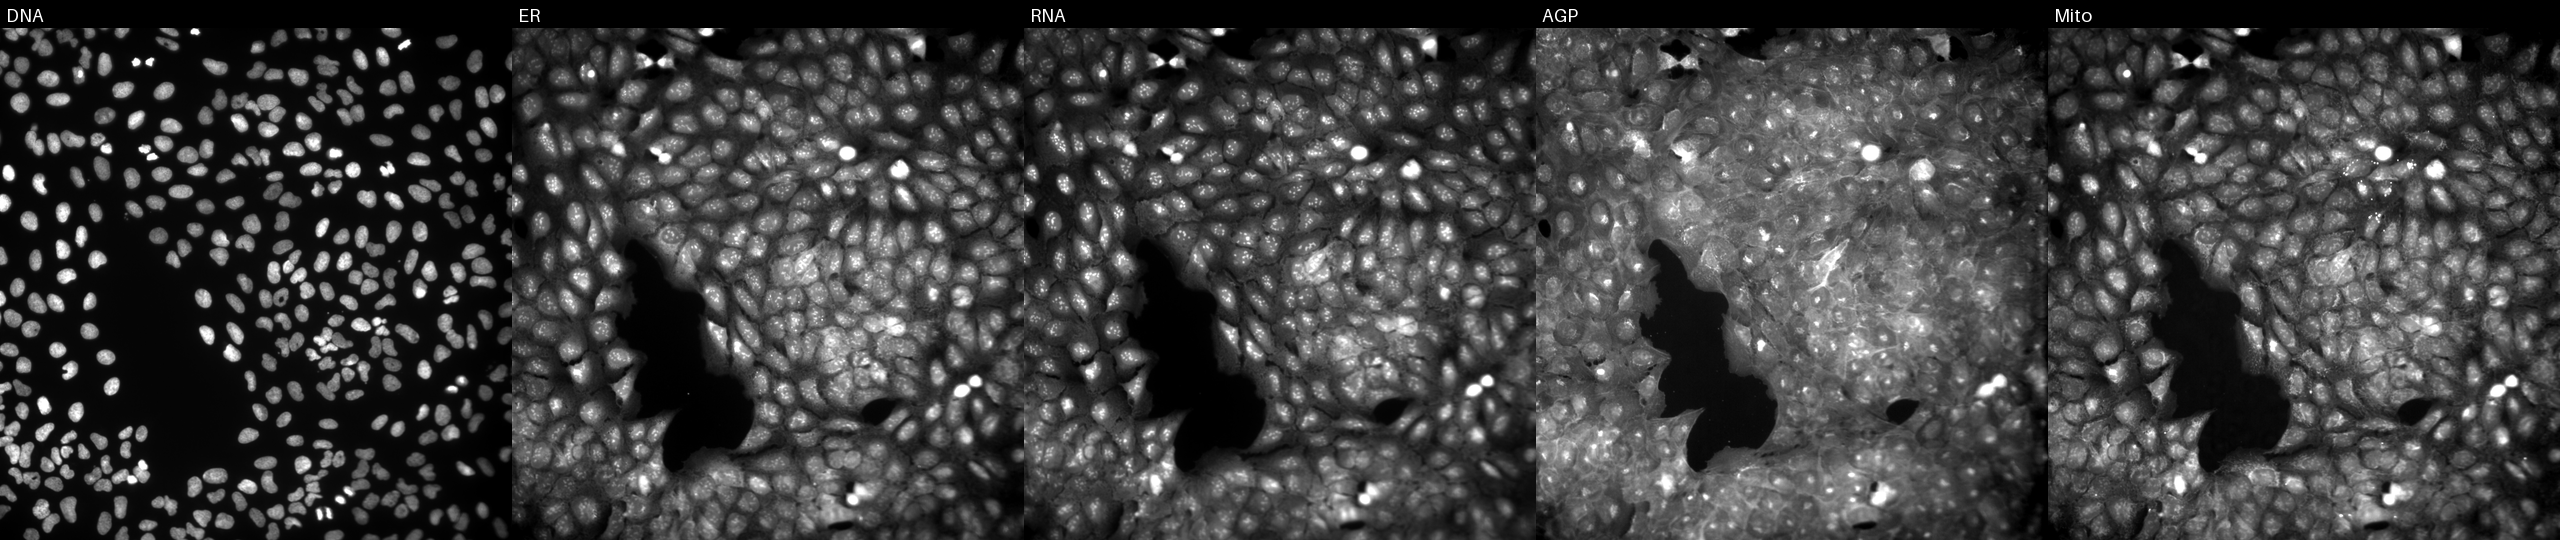
U2OS cells, Cell Painting assay, exposed to a small-molecule compound (InChIKey MPCMIFLTVOBIJG-UHFFFAOYSA-N) (JUMP id JCP2022_055619). From left to right: DNA (nuclei); ER (endoplasmic reticulum); RNA (nucleoli and cytoplasmic RNA); AGP (actin cytoskeleton, Golgi, and plasma membrane); Mito (mitochondria). Each panel is percentile-stretched 16-bit fluorescence. Source 9, plate GR00003382, well W40.